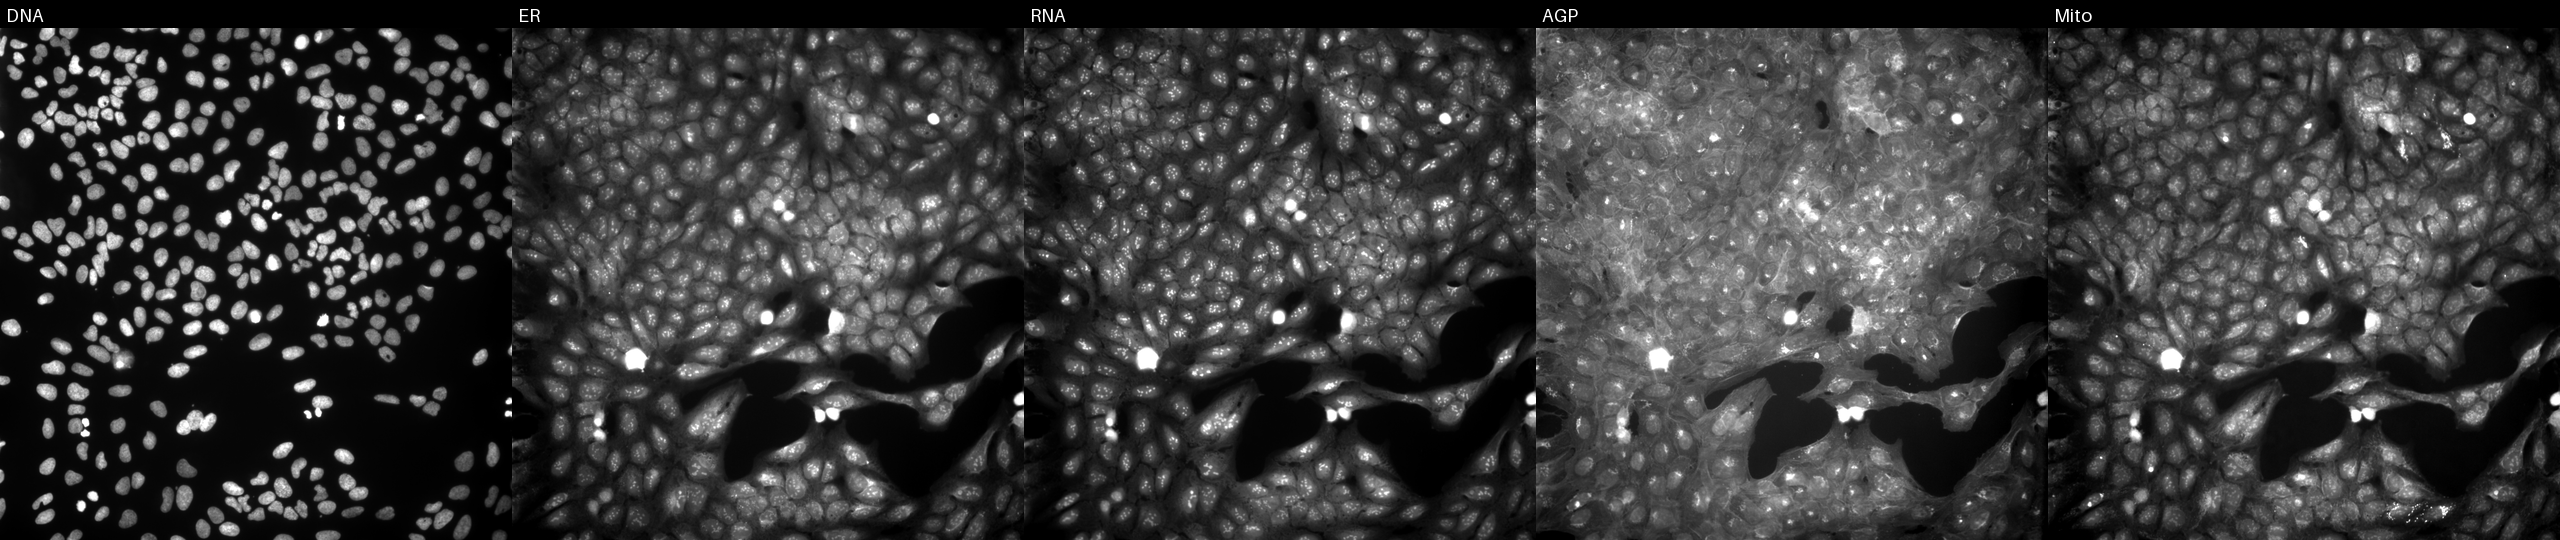
This image strip shows the five Cell Painting channels for a single field of U2OS cells treated with a small-molecule compound (InChIKey KCLUBMVVJCKVBS-UHFFFAOYSA-N). Panels show, left to right, DNA, ER, RNA, AGP, and Mito.